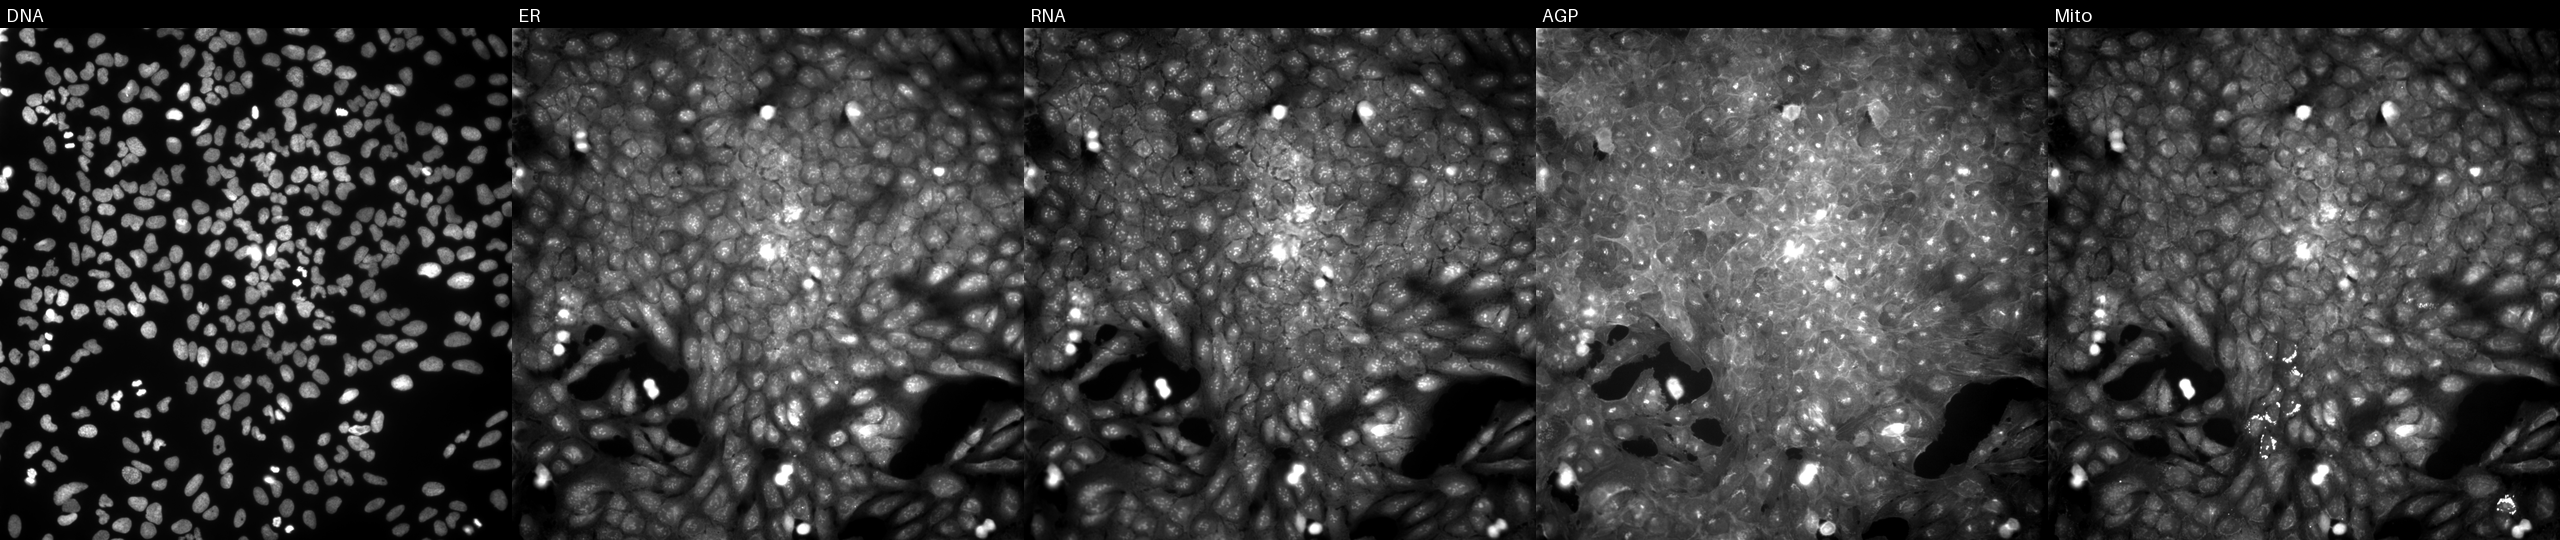
High-content fluorescence microscopy (Cell Painting). Cell line: U2OS. Perturbation: exposed to a small-molecule compound (InChIKey DGOJGYLHGQHSQH-UHFFFAOYSA-N). The five panels, left to right, show Hoechst 33342, concanavalin A, SYTO 14, phalloidin and WGA, MitoTracker.